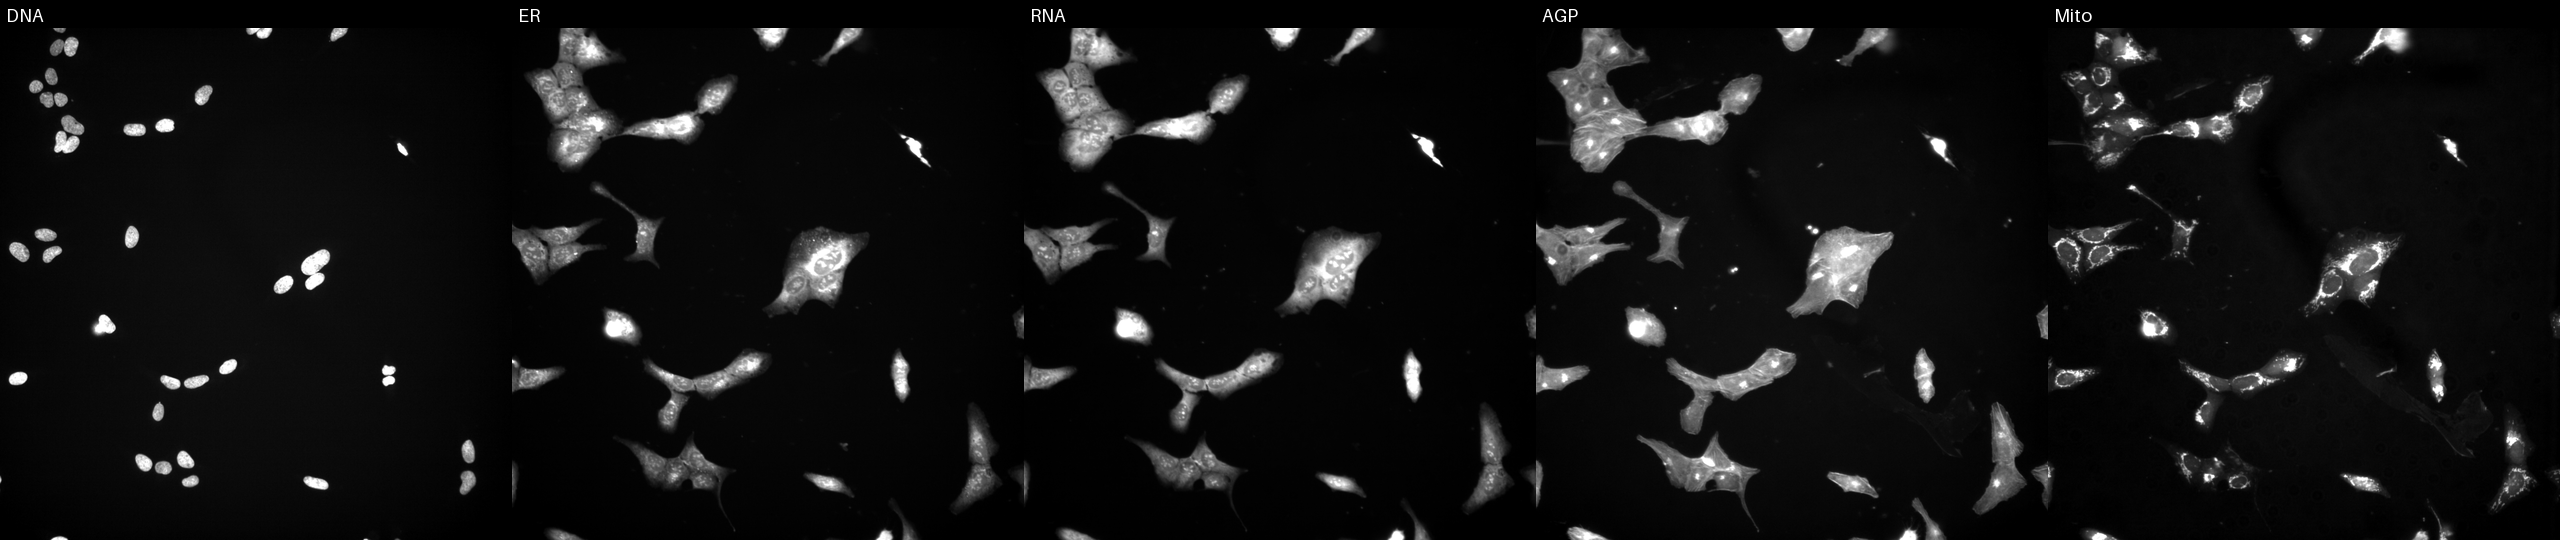
High-content fluorescence microscopy (Cell Painting). Cell line: U2OS. Perturbation: exposed to a small-molecule compound (InChIKey YPHMISFOHDHNIV-UHFFFAOYSA-N) (JUMP id JCP2022_109917). From left to right: DNA, ER, RNA, AGP, and Mito.